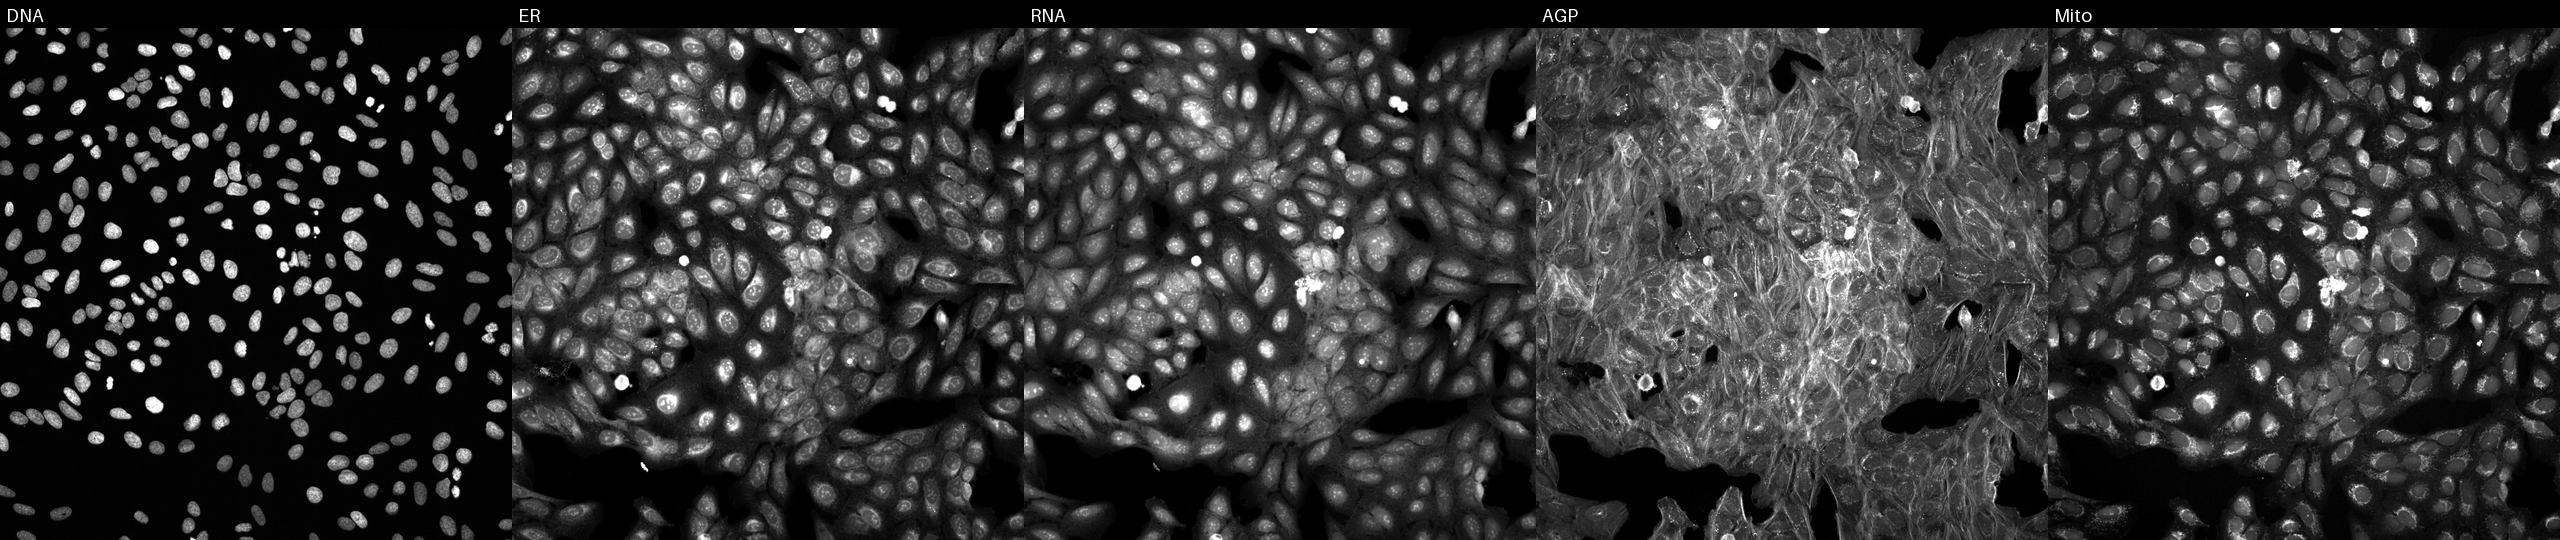
JUMP Cell Painting — TARGET2 plate. U2OS cells treated with a small-molecule compound (InChIKey RDOIQAHITMMDAJ-UHFFFAOYSA-N) (JUMP id JCP2022_077671). The five panels, left to right, show DNA (nuclei); ER (endoplasmic reticulum); RNA (nucleoli and cytoplasmic RNA); AGP (actin cytoskeleton, Golgi, and plasma membrane); Mito (mitochondria). Source 6, plate 110000294901, well L24.